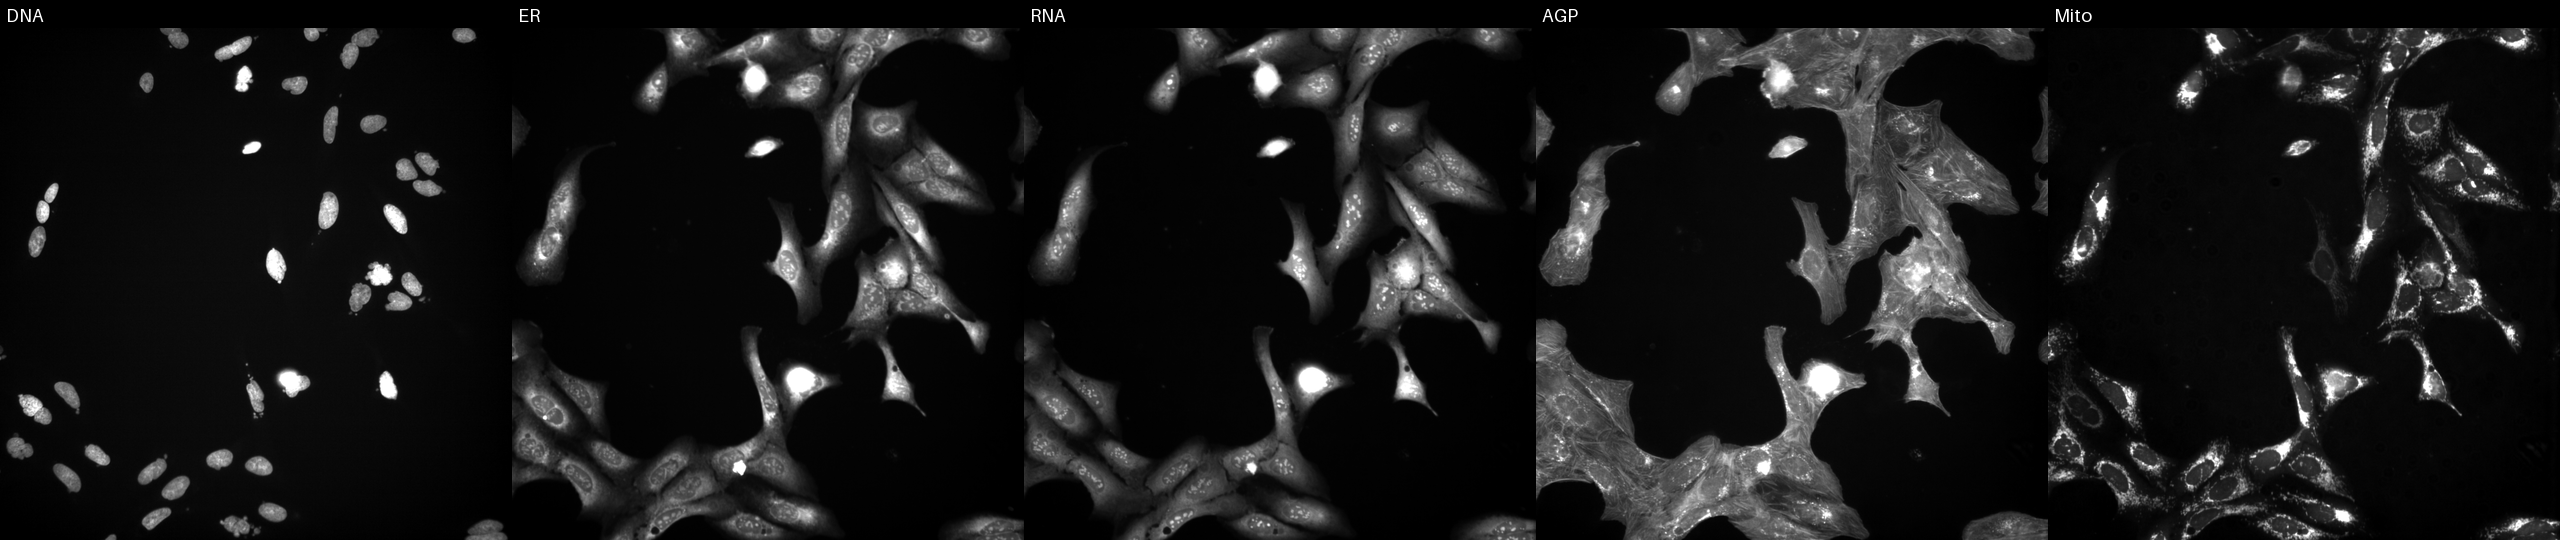
Five-channel Cell Painting image of U2OS cells exposed to a small-molecule compound (InChIKey KRBSMMVJJVHVCB-UHFFFAOYSA-N) [SMILES: COC(C(=O)n1cc2[nH][nH]c(=NC(O)c3ccc(N4CCN(C)CC4)cc3)c2c1)c1ccccc1]. From left to right: DNA, ER, RNA, AGP, and Mito.